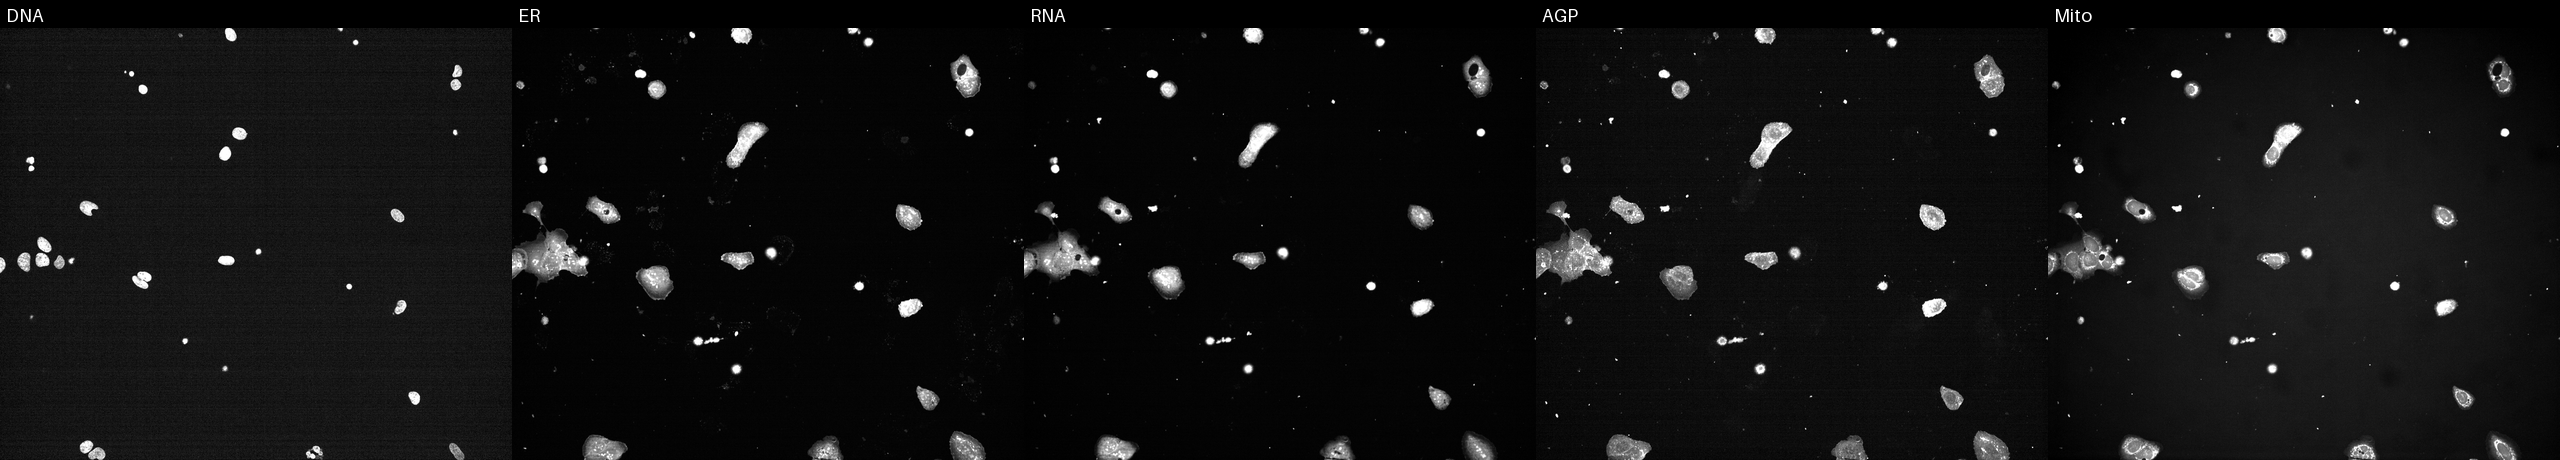
Five-channel Cell Painting image of U2OS cells treated with a small-molecule compound (InChIKey CWHUFRVAEUJCEF-UHFFFAOYSA-N) (JUMP id JCP2022_013856). The five panels, left to right, show DNA (nuclei); ER (endoplasmic reticulum); RNA (nucleoli and cytoplasmic RNA); AGP (actin cytoskeleton, Golgi, and plasma membrane); Mito (mitochondria). Source 7, plate CP2-SC1-25, well G14.